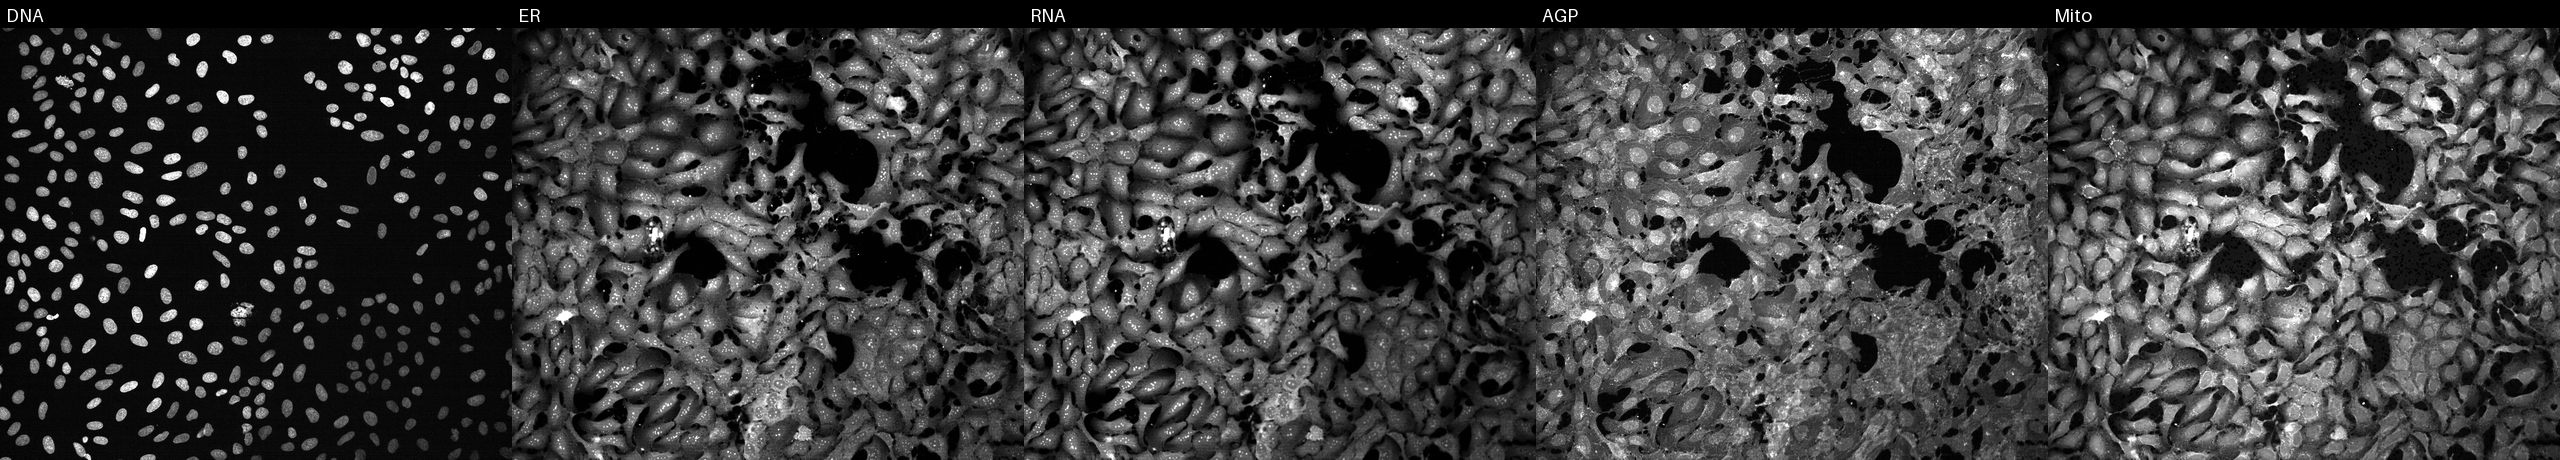
High-content fluorescence microscopy (Cell Painting). Cell line: U2OS. Perturbation: exposed to the positive-control compound FK-866. Panels show, left to right, Hoechst 33342, concanavalin A, SYTO 14, phalloidin and WGA, MitoTracker.